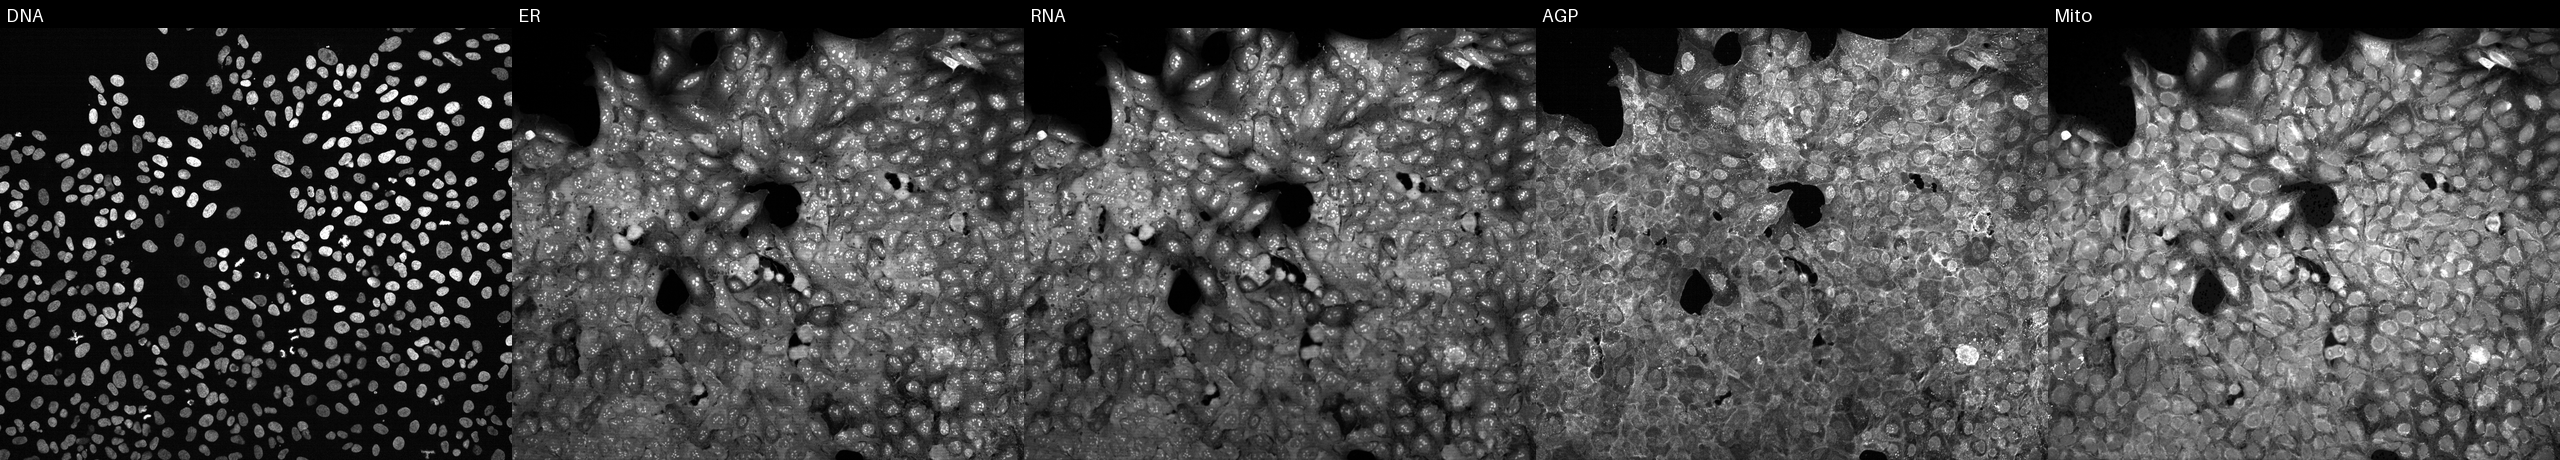
Five-channel Cell Painting image of U2OS cells treated with LY2109761 (positive-control compound) (JUMP id JCP2022_035095). From left to right: DNA, ER, RNA, AGP, and Mito.